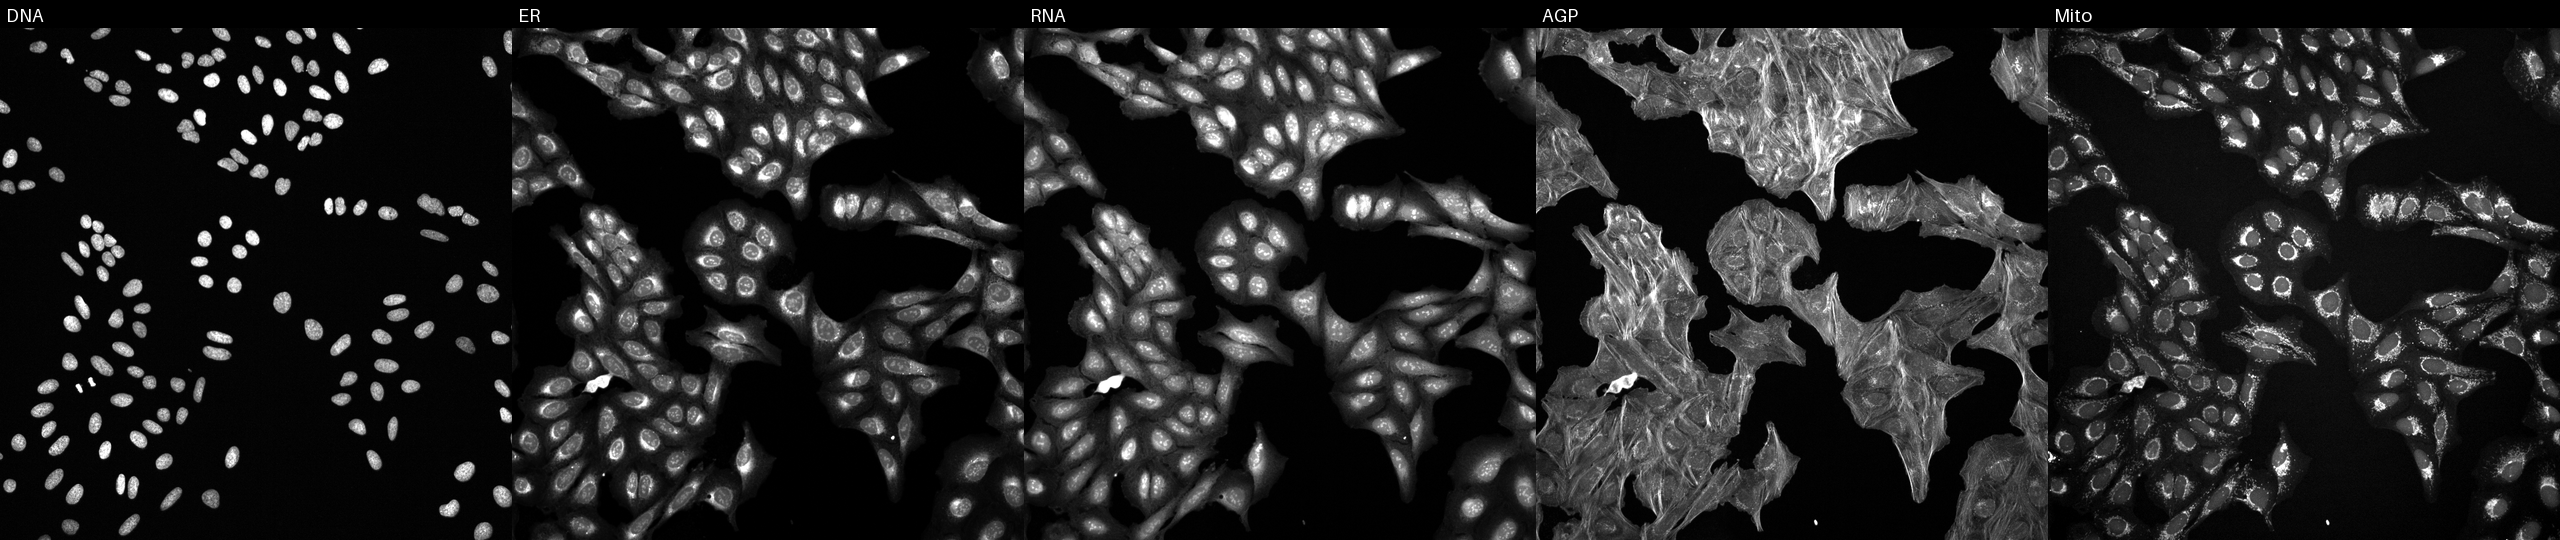
JUMP Cell Painting — COMPOUND plate. U2OS cells perturbed with a small-molecule compound (InChIKey XEBYKGHZZNXMDU-UHFFFAOYSA-N) (JUMP id JCP2022_103066). The five panels, left to right, show Hoechst 33342, concanavalin A, SYTO 14, phalloidin and WGA, MitoTracker.